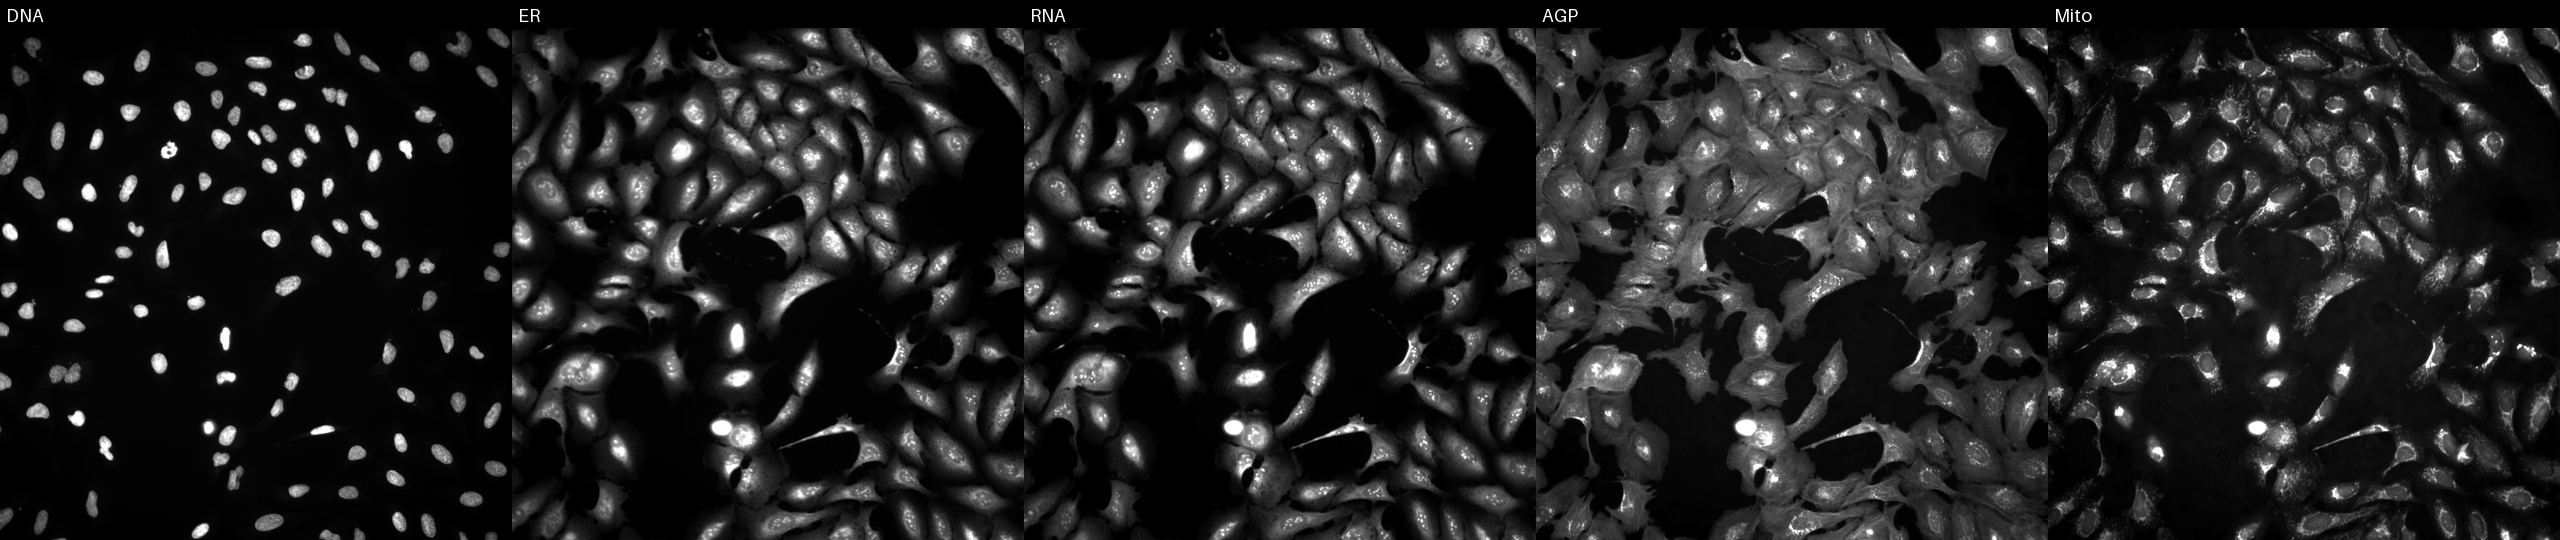
JUMP Cell Painting — ORF plate. U2OS cells transduced with an ORF construct for CAMK2B. From left to right: DNA, ER, RNA, AGP, and Mito.